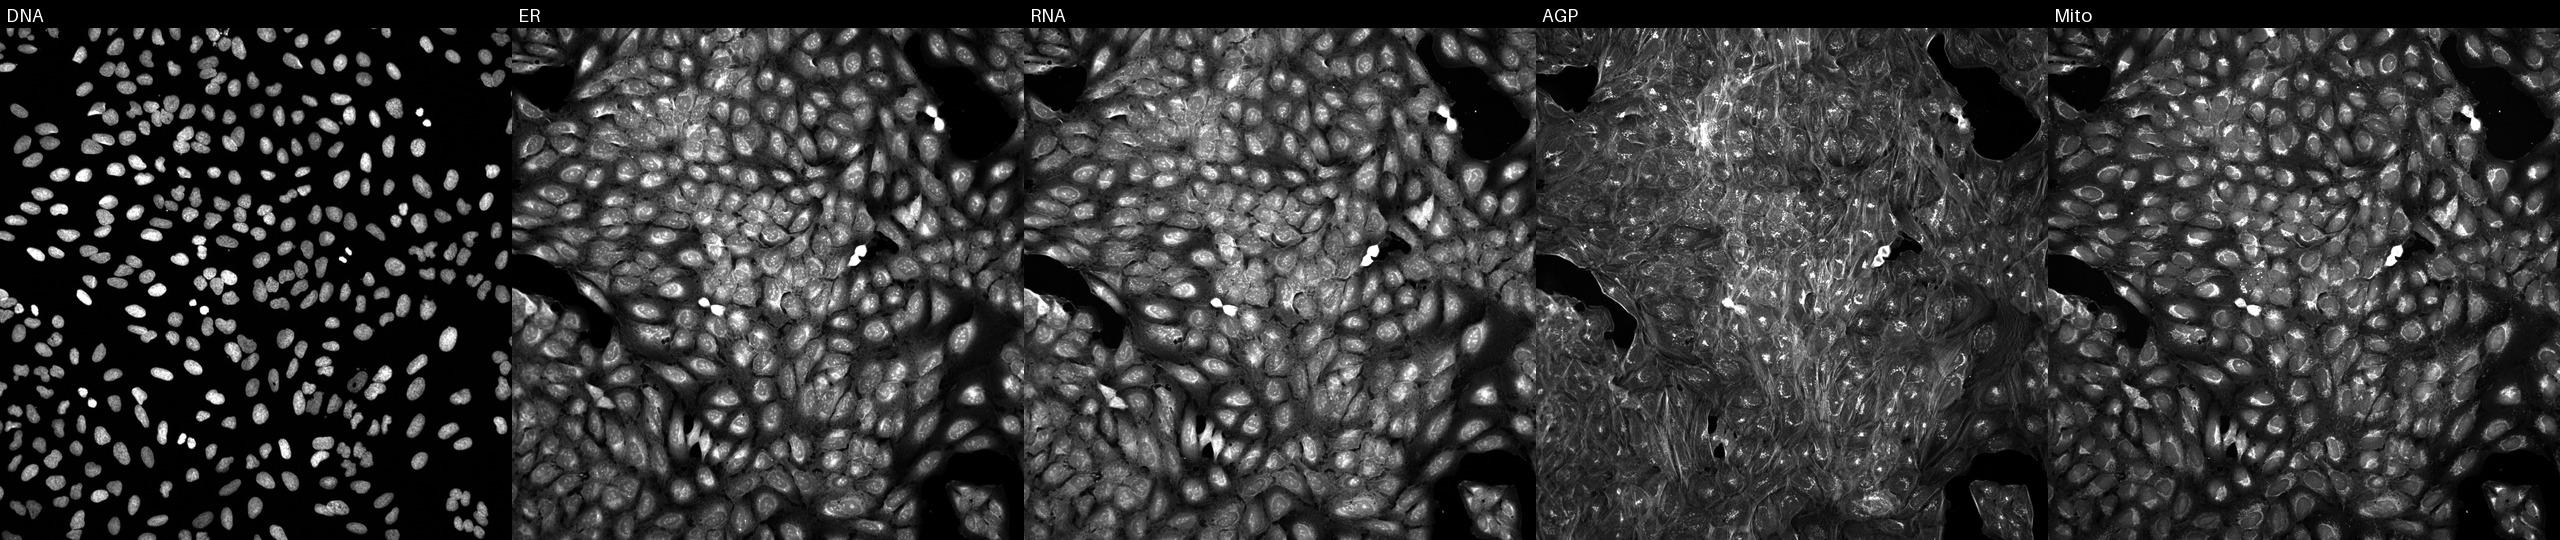
High-content fluorescence microscopy (Cell Painting). Cell line: U2OS. Perturbation: perturbed with a small-molecule compound (JUMP id JCP2022_015986). The five panels, left to right, show DNA (nuclei); ER (endoplasmic reticulum); RNA (nucleoli and cytoplasmic RNA); AGP (actin cytoskeleton, Golgi, and plasma membrane); Mito (mitochondria). Source 5, plate APTJUM106, well G04.